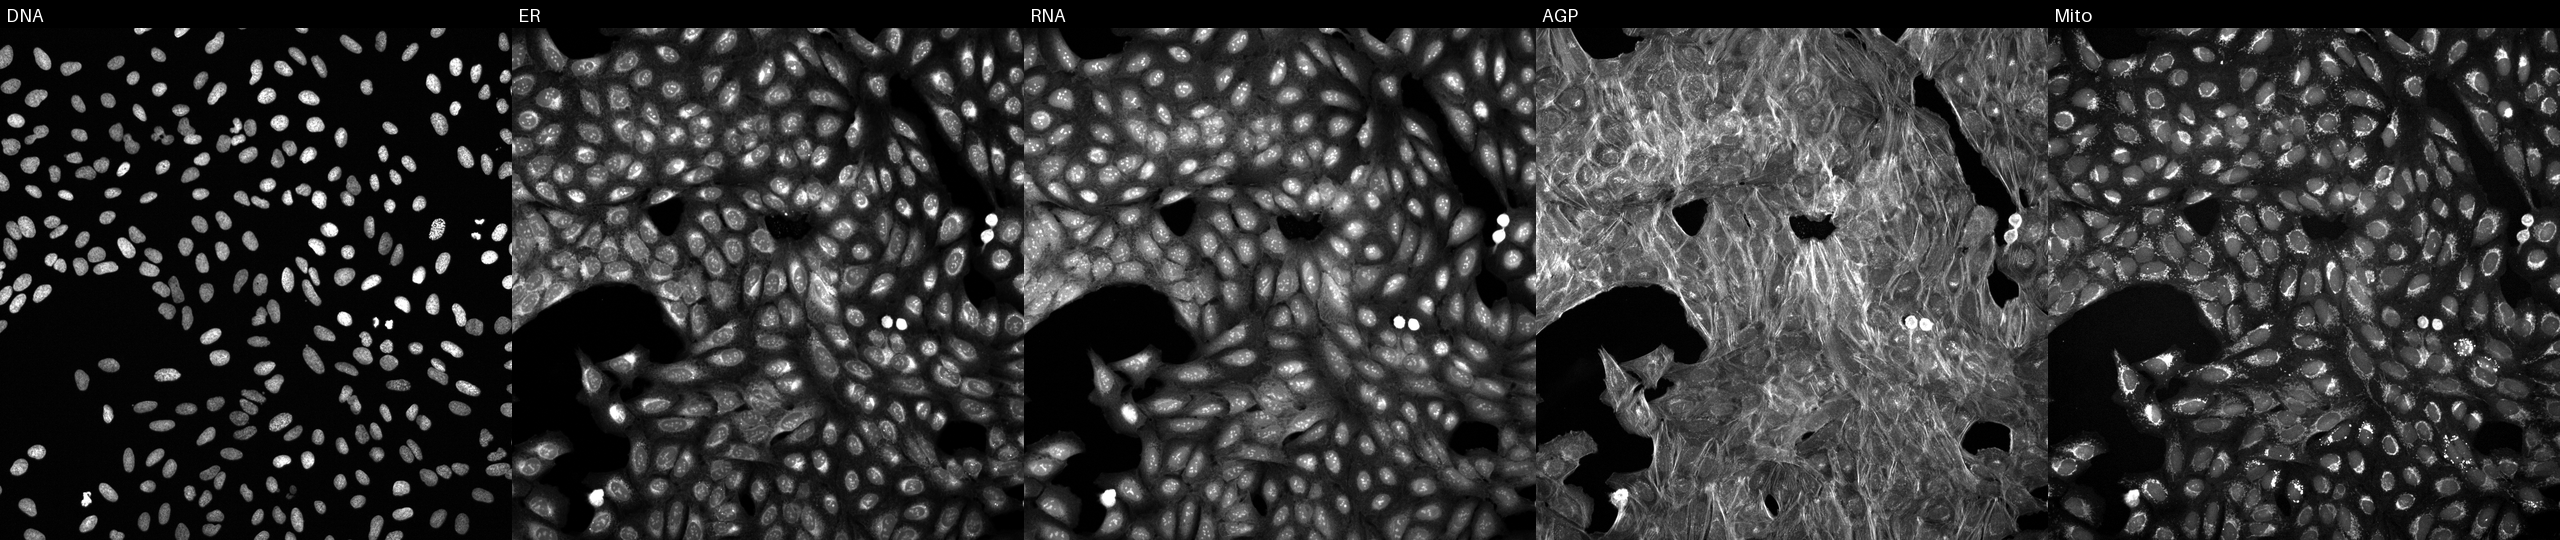
This image strip shows the five Cell Painting channels for a single field of U2OS cells perturbed with a small-molecule compound [SMILES: O=C1CC(c2ccccc2F)c2scc(-c3ccc(Cl)cc3)c2N1] (JUMP id JCP2022_000849). Panels show, left to right, DNA, ER, RNA, AGP, and Mito.